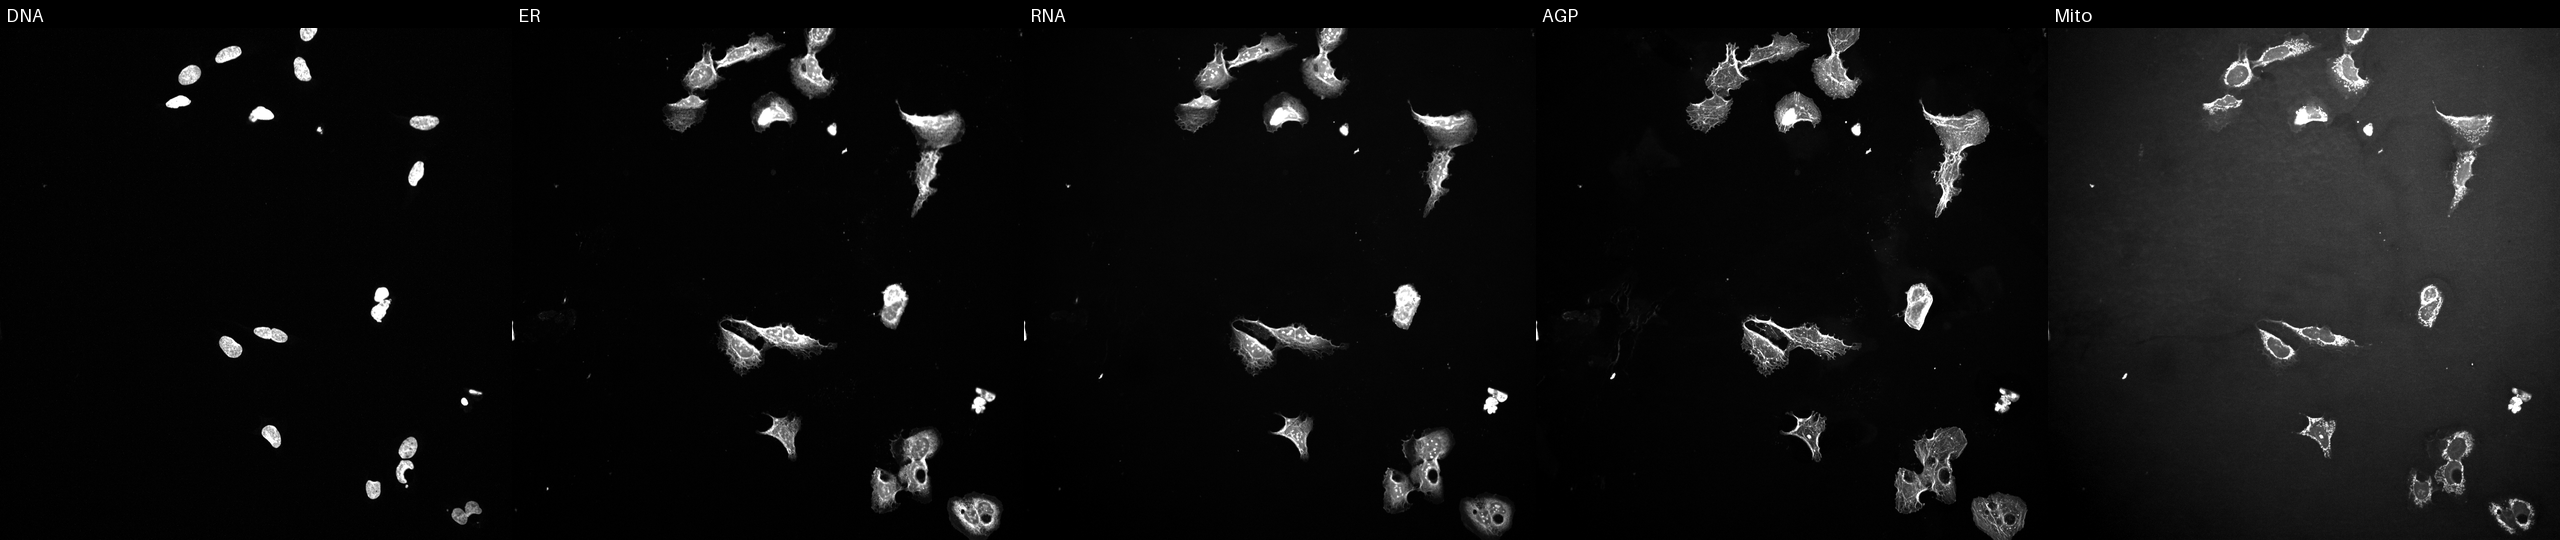
U2OS cells, Cell Painting assay, treated with a small-molecule compound (InChIKey CWHUFRVAEUJCEF-UHFFFAOYSA-N). From left to right: Hoechst 33342, concanavalin A, SYTO 14, phalloidin and WGA, MitoTracker. Each panel is percentile-stretched 16-bit fluorescence.